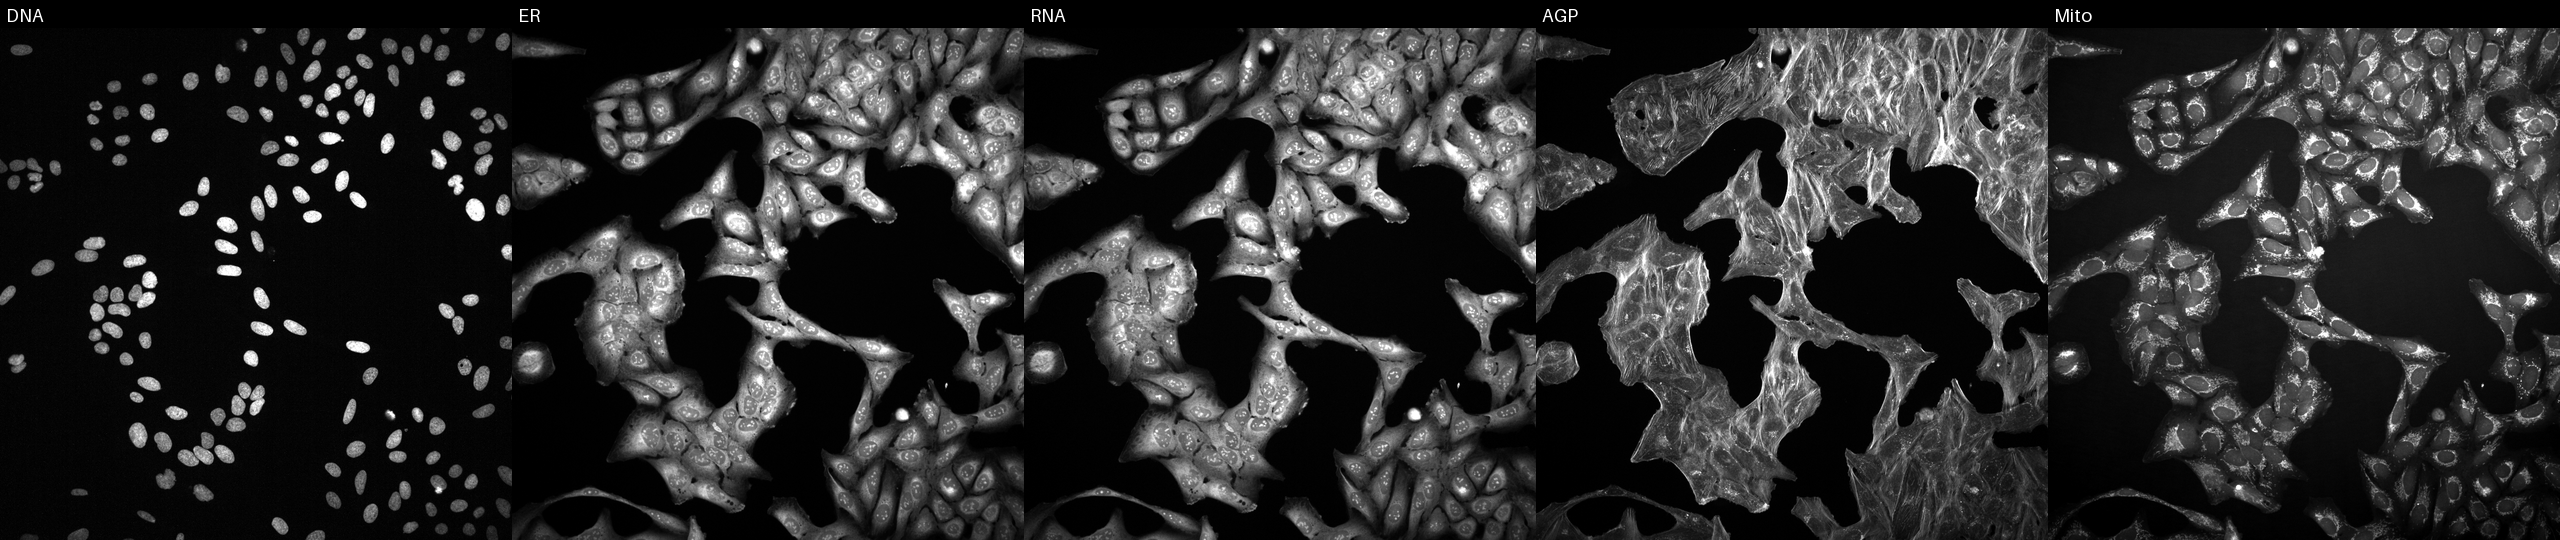
Five-channel Cell Painting image of U2OS cells exposed to a small-molecule compound (InChIKey SNICXCGAKADSCV-UHFFFAOYSA-N) [SMILES: CN1CCCC1c1cccnc1]. Channels (left→right): DNA (nuclei); ER (endoplasmic reticulum); RNA (nucleoli and cytoplasmic RNA); AGP (actin cytoskeleton, Golgi, and plasma membrane); Mito (mitochondria).